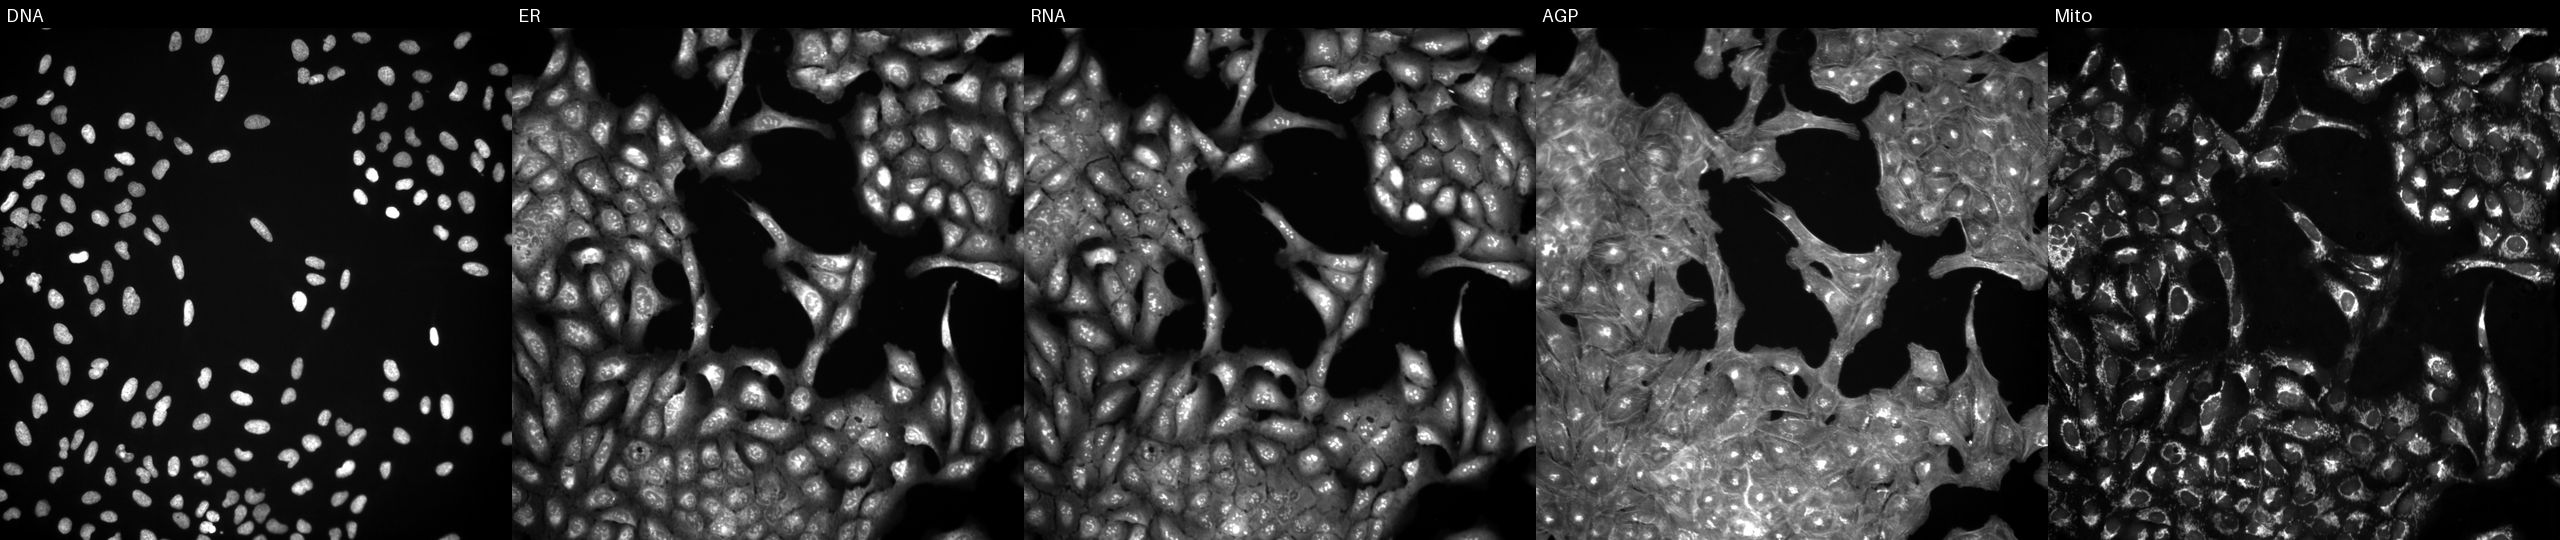
Five-channel Cell Painting image of U2OS cells treated with a small-molecule compound (InChIKey QQGWEXFLMJGCAL-UHFFFAOYSA-N). From left to right: DNA, ER, RNA, AGP, and Mito.